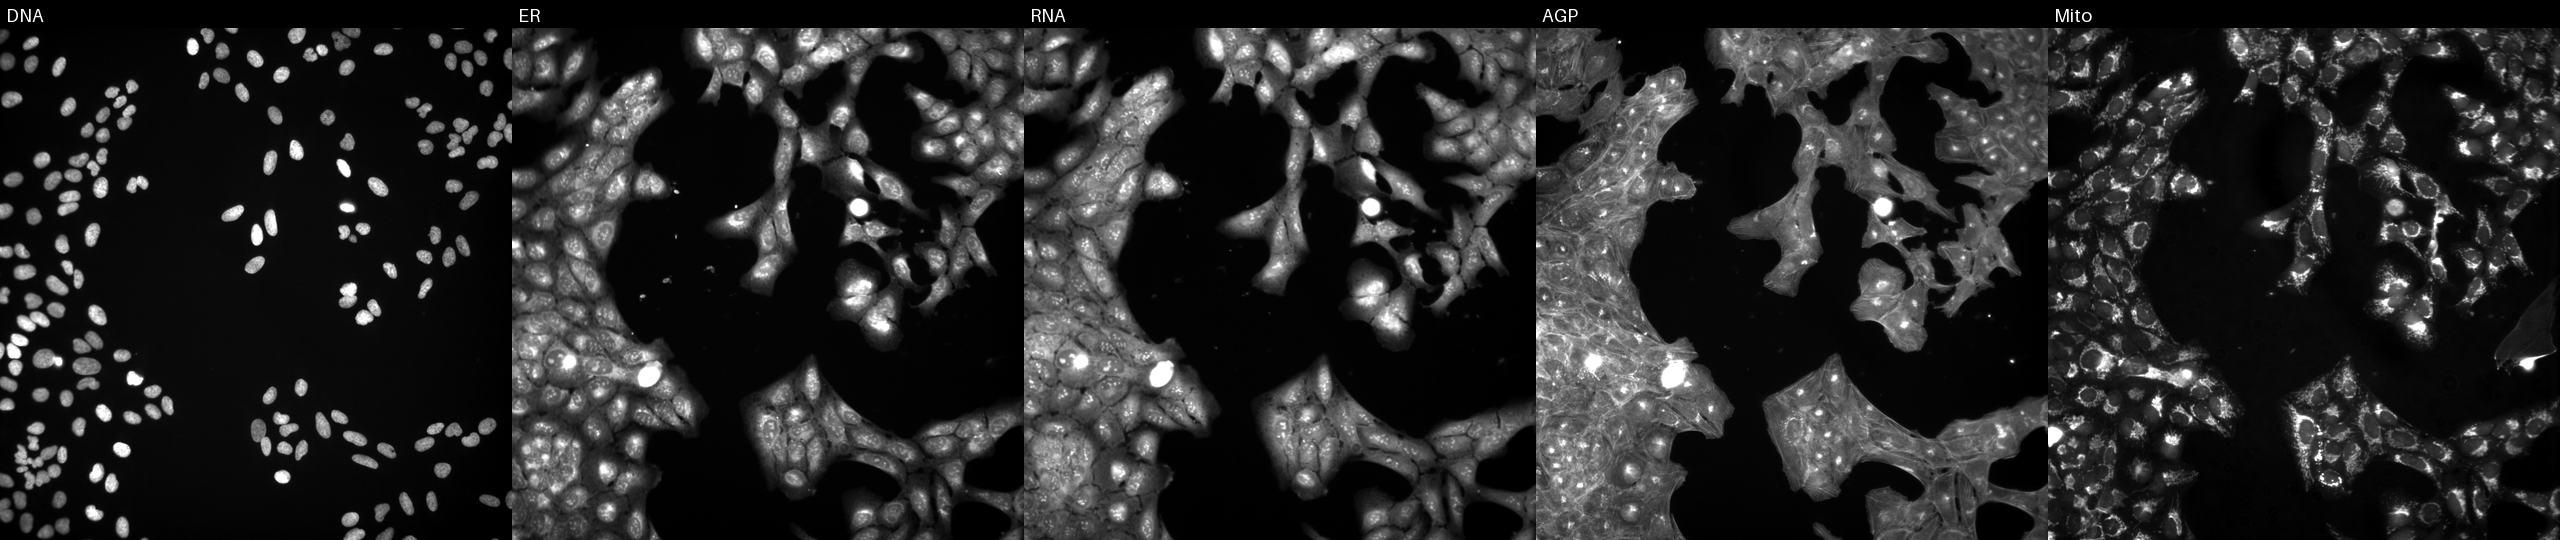
Five-channel Cell Painting image of U2OS cells exposed to a small-molecule compound (InChIKey NMKJFZCBCIUYHI-UHFFFAOYSA-N). Panels show, left to right, DNA (nuclei); ER (endoplasmic reticulum); RNA (nucleoli and cytoplasmic RNA); AGP (actin cytoskeleton, Golgi, and plasma membrane); Mito (mitochondria).